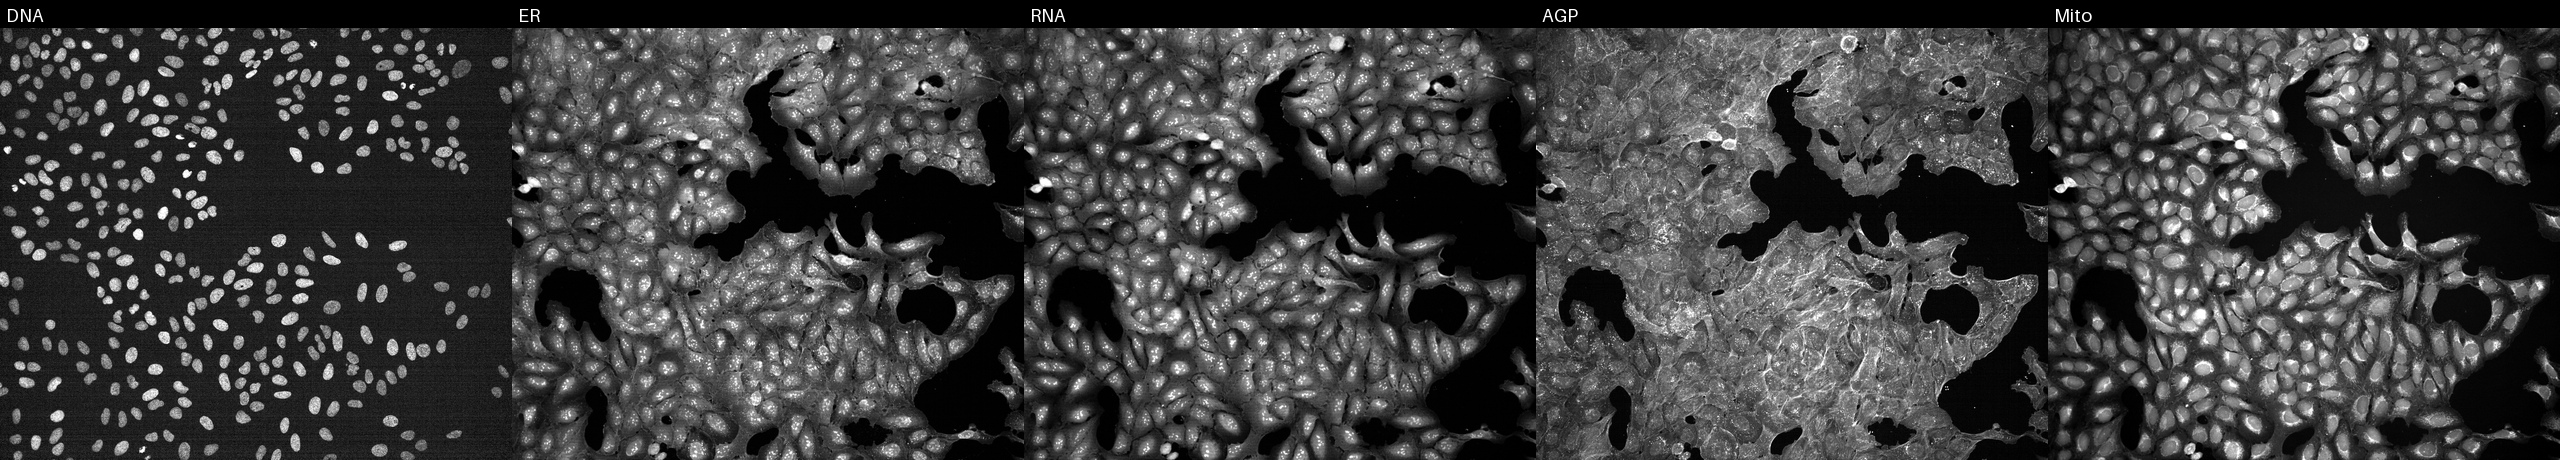
JUMP Cell Painting — TARGET2 plate. U2OS cells treated with a small-molecule compound [SMILES: CC(C)(N)C(=O)NC(COCc1ccccc1)C(=O)N1CCC2(CC1)CN(S(C)(=O)=O)c1ccccc12] (JUMP id JCP2022_090205). From left to right: Hoechst 33342, concanavalin A, SYTO 14, phalloidin and WGA, MitoTracker. Source 7, plate CP1-SC1-25, well D24.